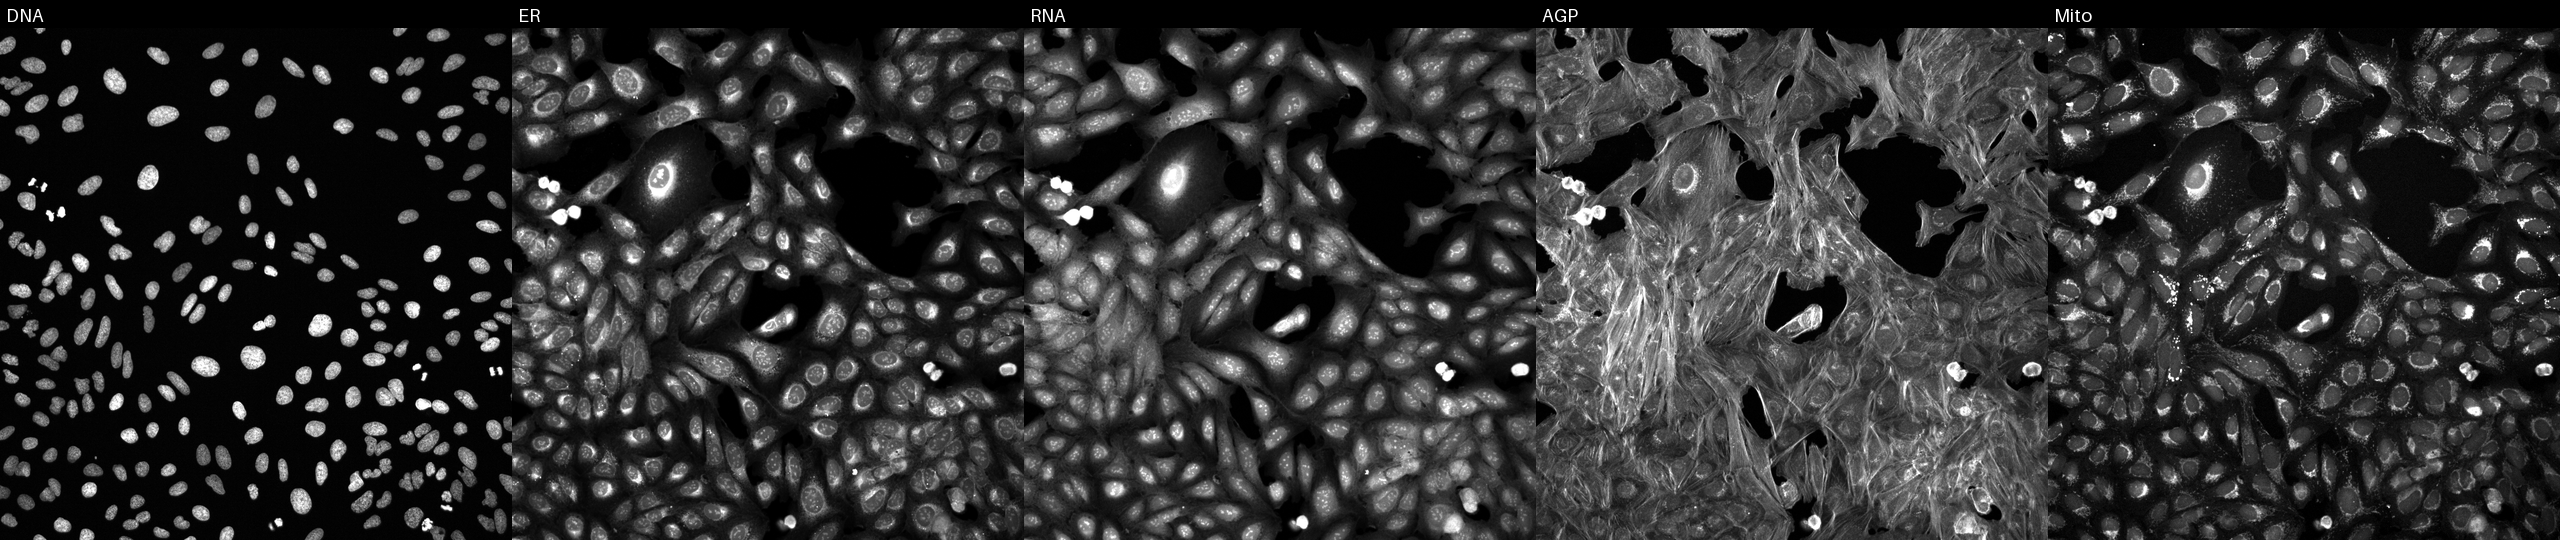
High-content fluorescence microscopy (Cell Painting). Cell line: U2OS. Perturbation: treated with a small-molecule compound (InChIKey XSDQTOBWRPYKKA-UHFFFAOYSA-N). Panels show, left to right, DNA (nuclei); ER (endoplasmic reticulum); RNA (nucleoli and cytoplasmic RNA); AGP (actin cytoskeleton, Golgi, and plasma membrane); Mito (mitochondria).